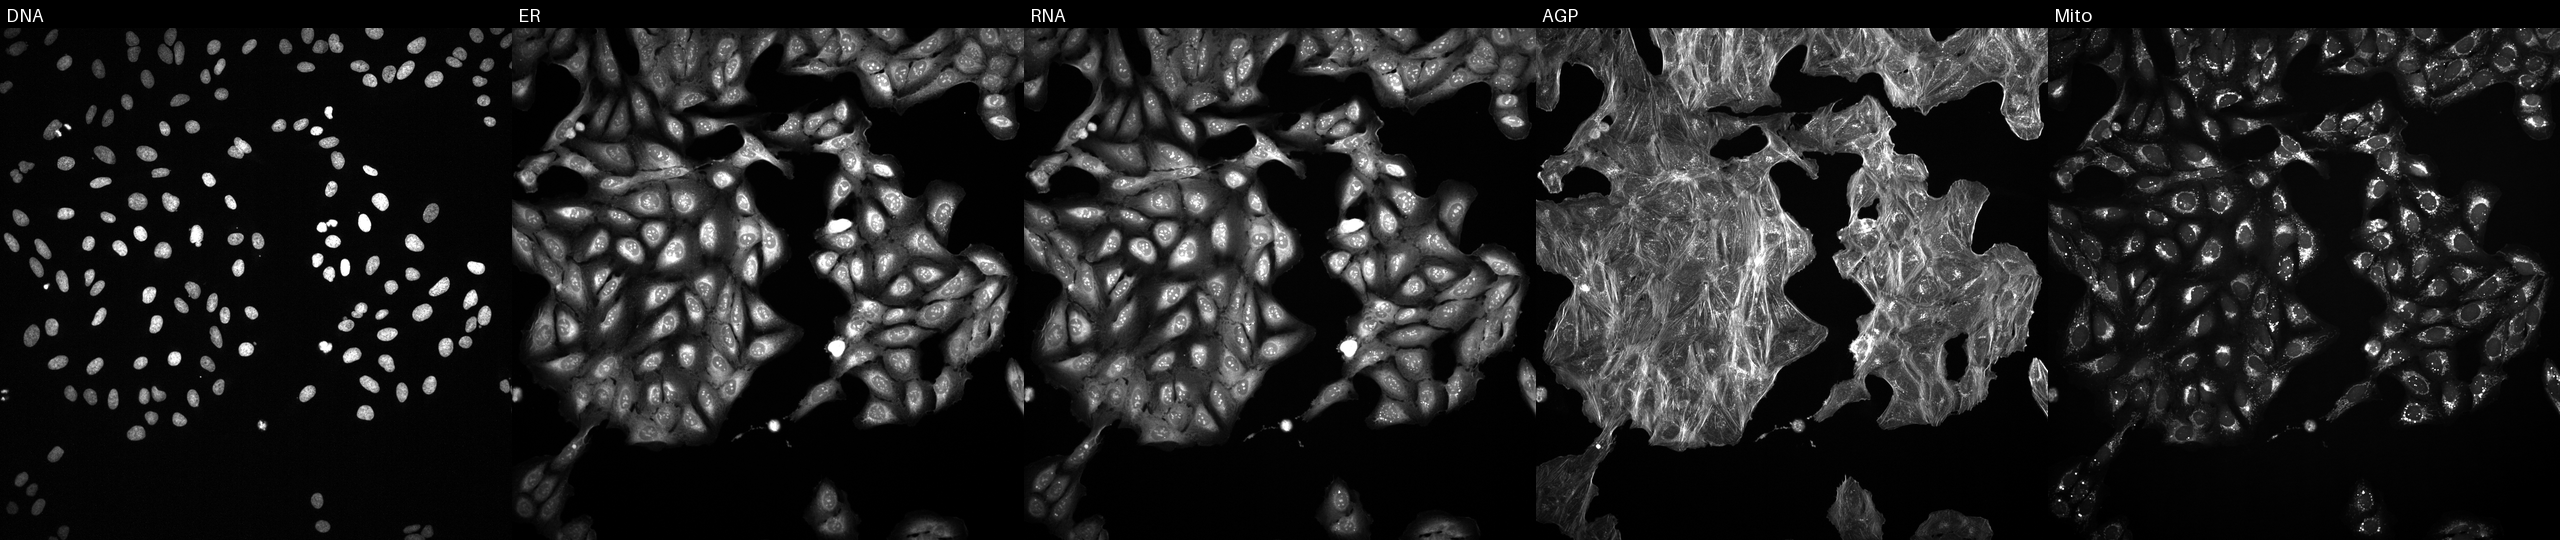
Channels (left→right): DNA, ER, RNA, AGP, and Mito. U2OS osteosarcoma cells perturbed with a small-molecule compound (JUMP id JCP2022_055904). Cell Painting assay, JUMP-CP dataset.